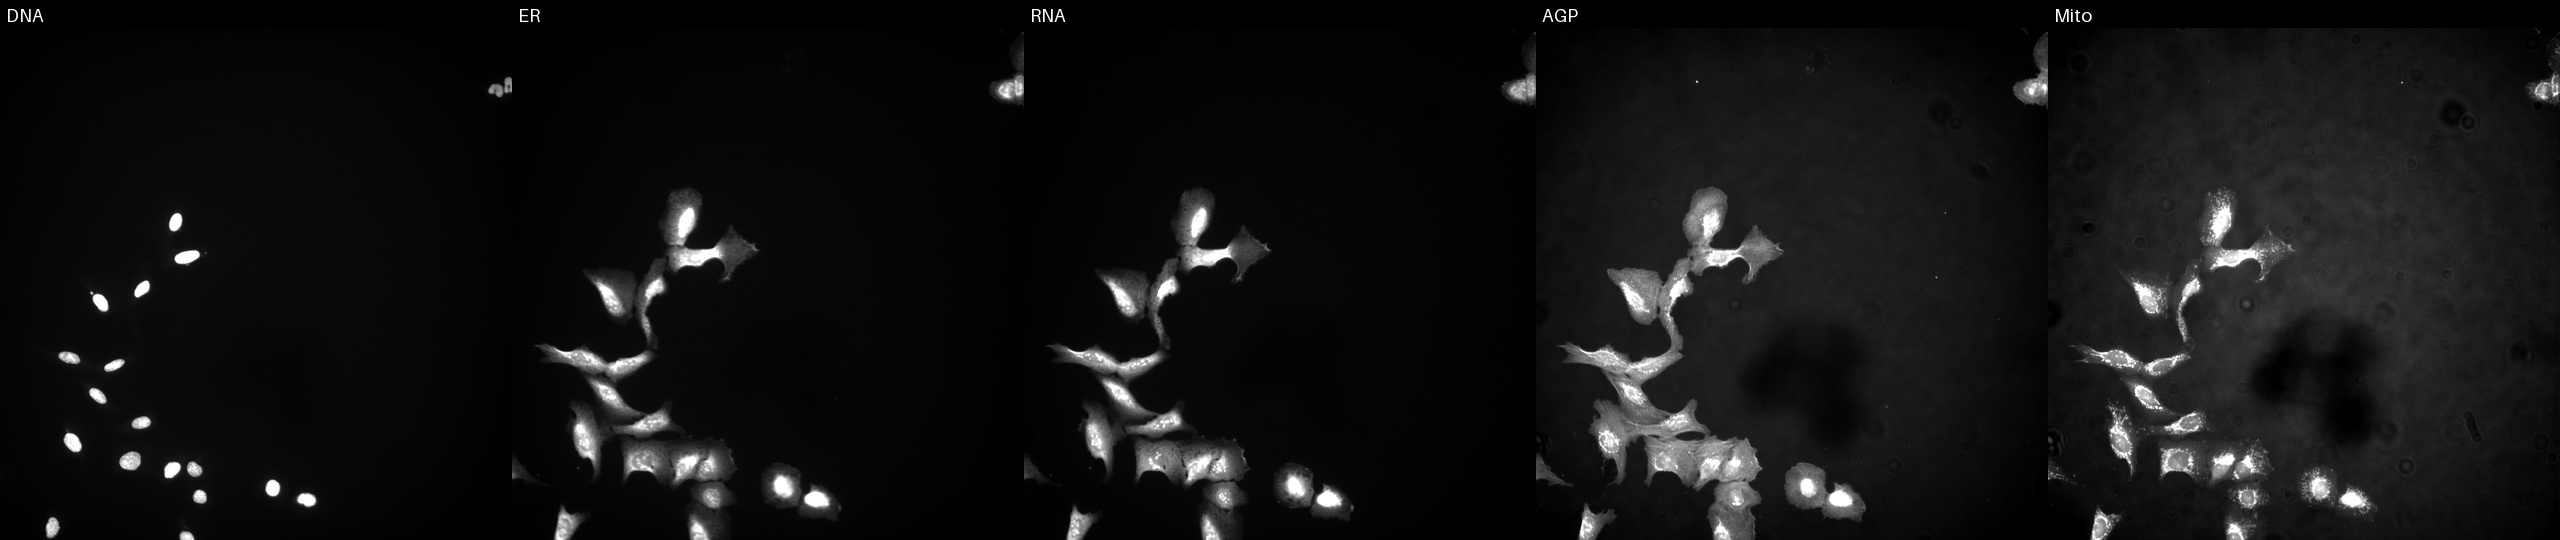
JUMP Cell Painting — ORF plate. U2OS cells transduced with an ORF construct for LDLRAD1. From left to right: DNA, ER, RNA, AGP, and Mito. Source 4, plate BR00124790, well N09.